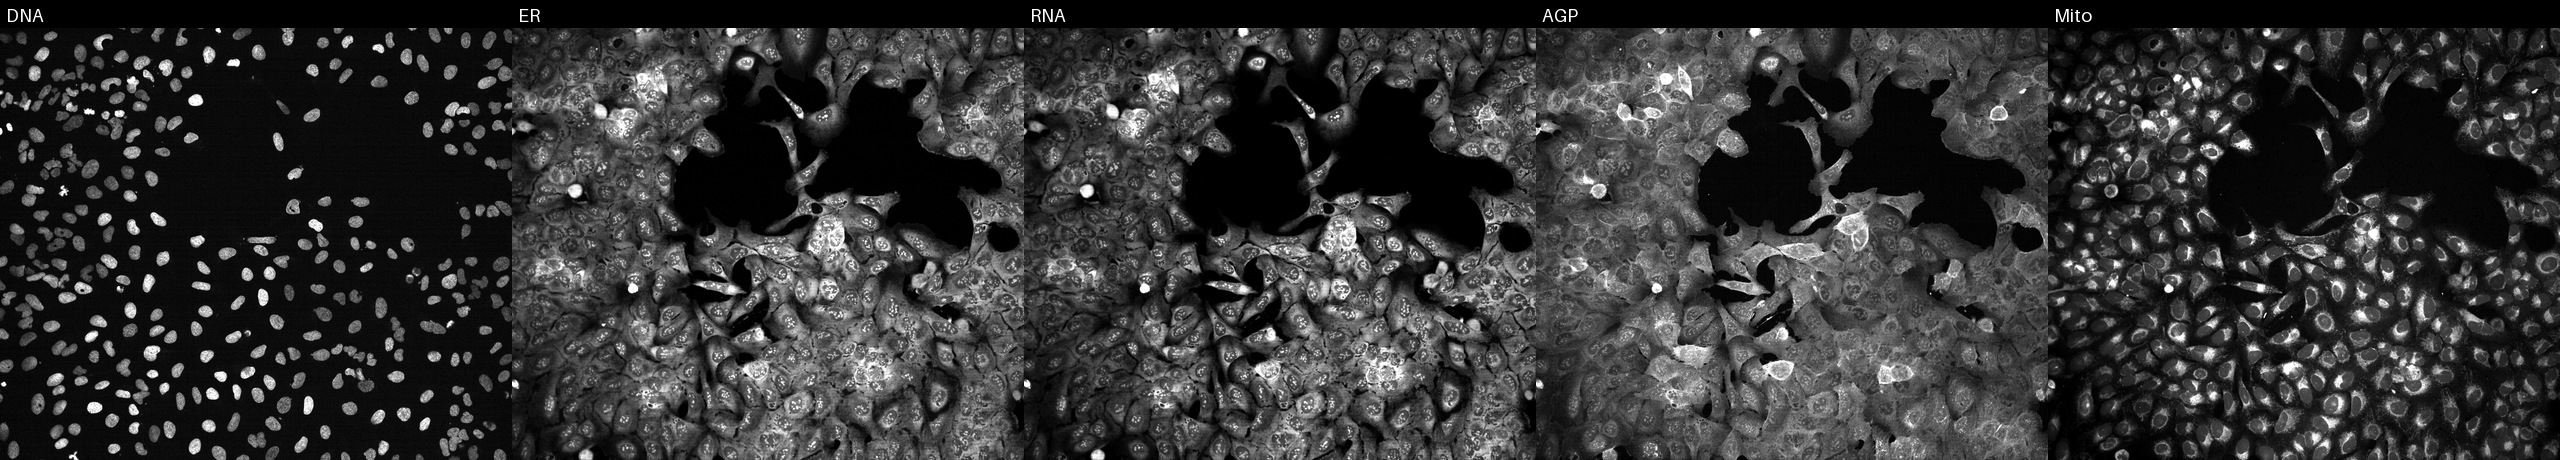
From left to right: Hoechst 33342, concanavalin A, SYTO 14, phalloidin and WGA, MitoTracker. U2OS osteosarcoma cells following CRISPR knockout of SLC22A4. Cell Painting assay, JUMP-CP dataset. Source 13, plate CP-CC9-R3-02, well I18.